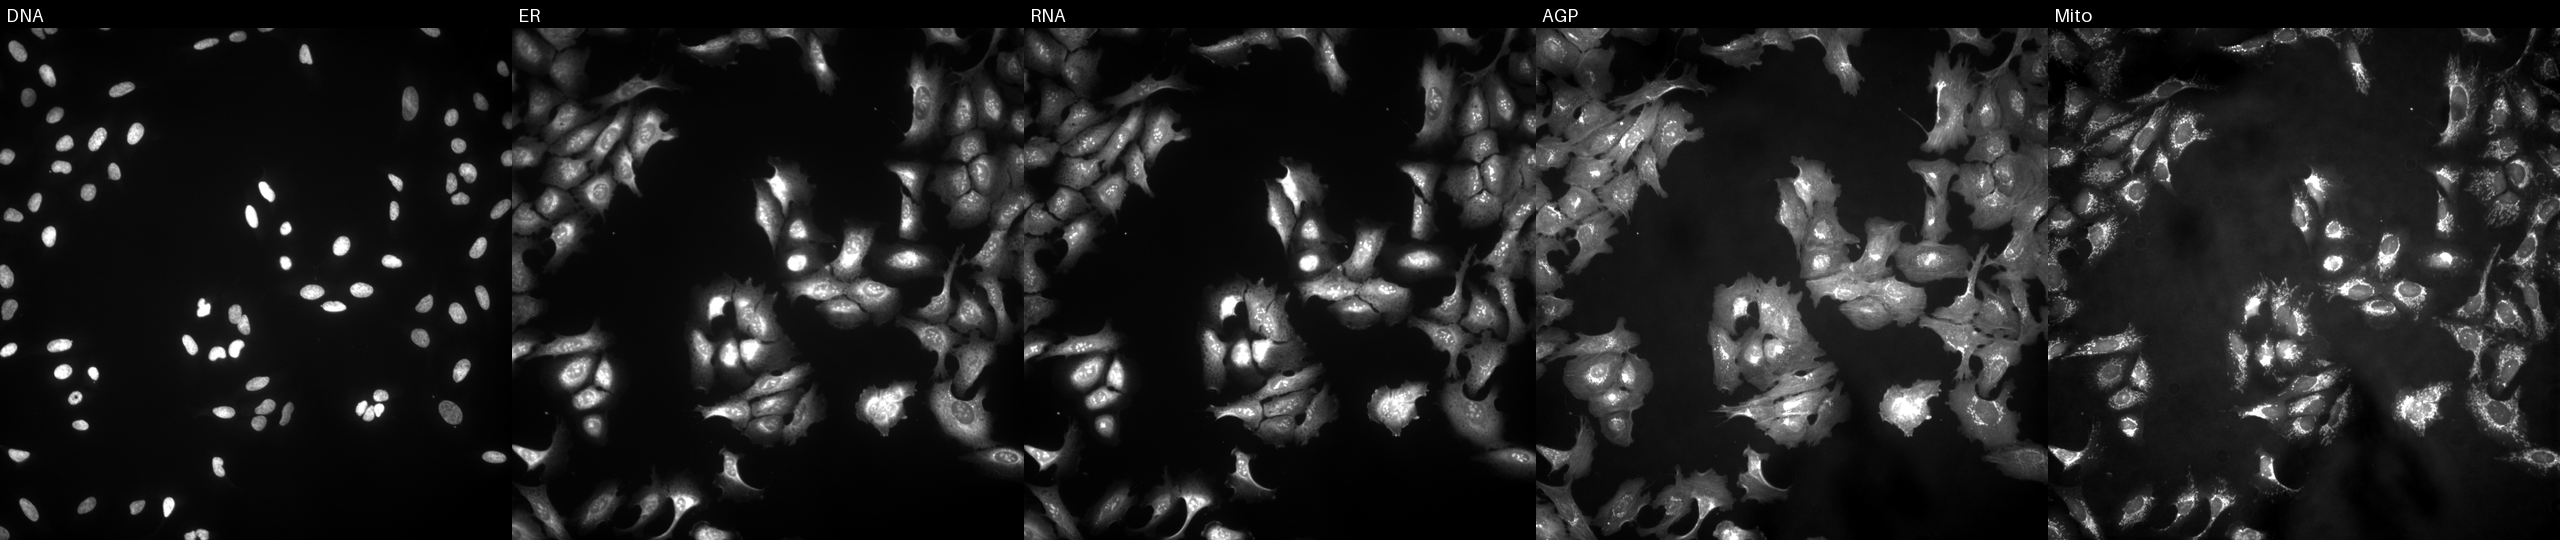
JUMP Cell Painting — ORF plate. U2OS cells overexpressing BPIFB2 via ORF transduction (JUMP id JCP2022_908432). Panels show, left to right, DNA, ER, RNA, AGP, and Mito.